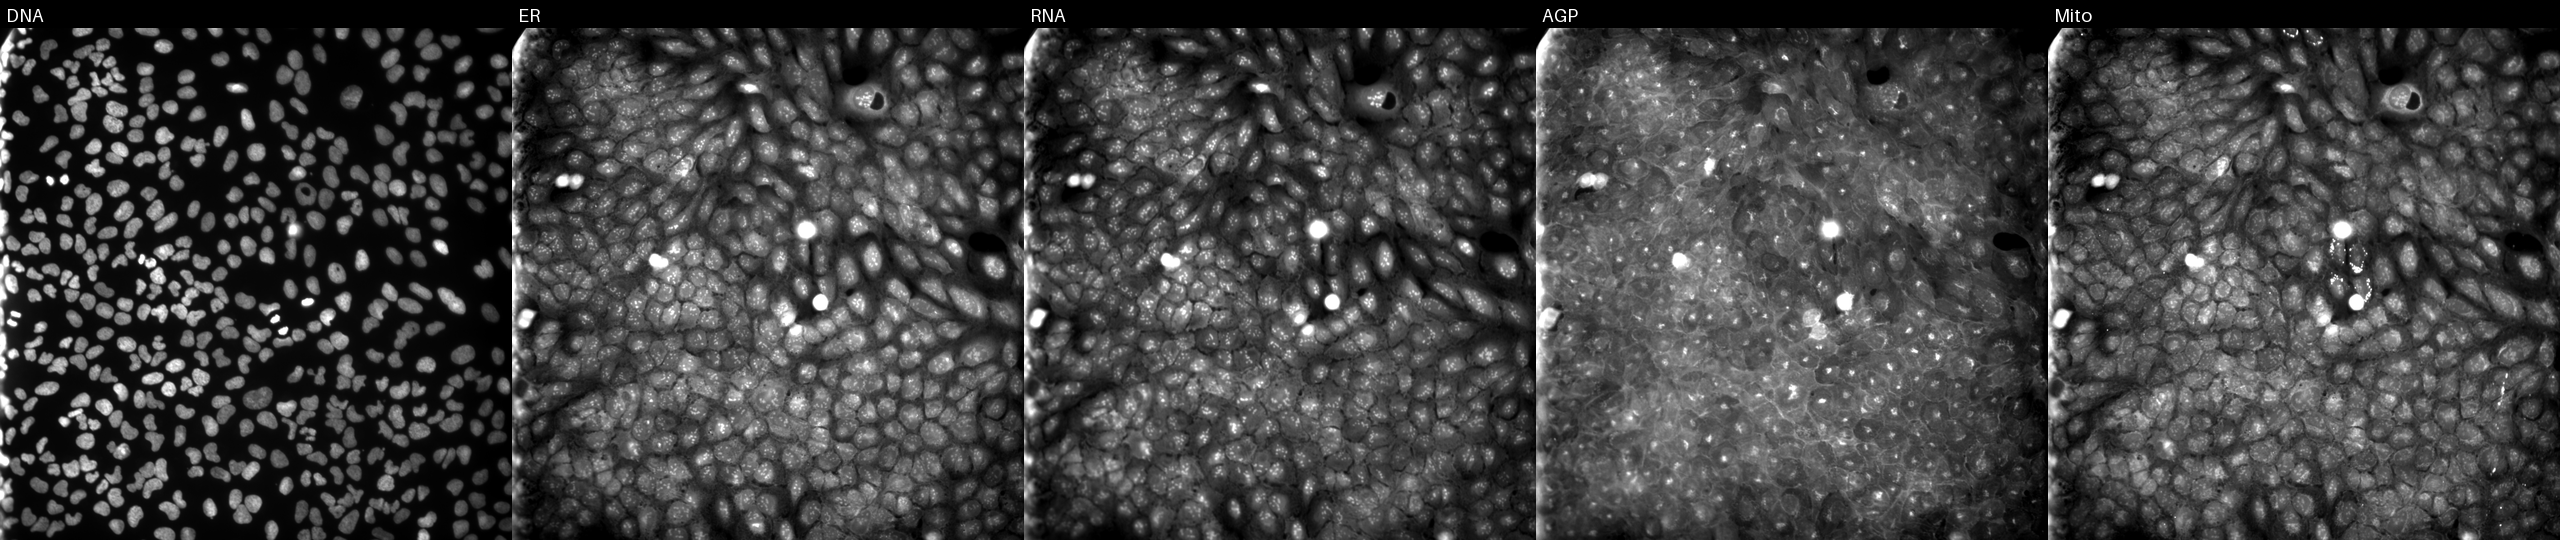
JUMP Cell Painting — COMPOUND plate. U2OS cells treated with a small-molecule compound (InChIKey HOSNZHHGPLAGHZ-UHFFFAOYSA-N) (JUMP id JCP2022_031584). The five panels, left to right, show DNA, ER, RNA, AGP, and Mito.